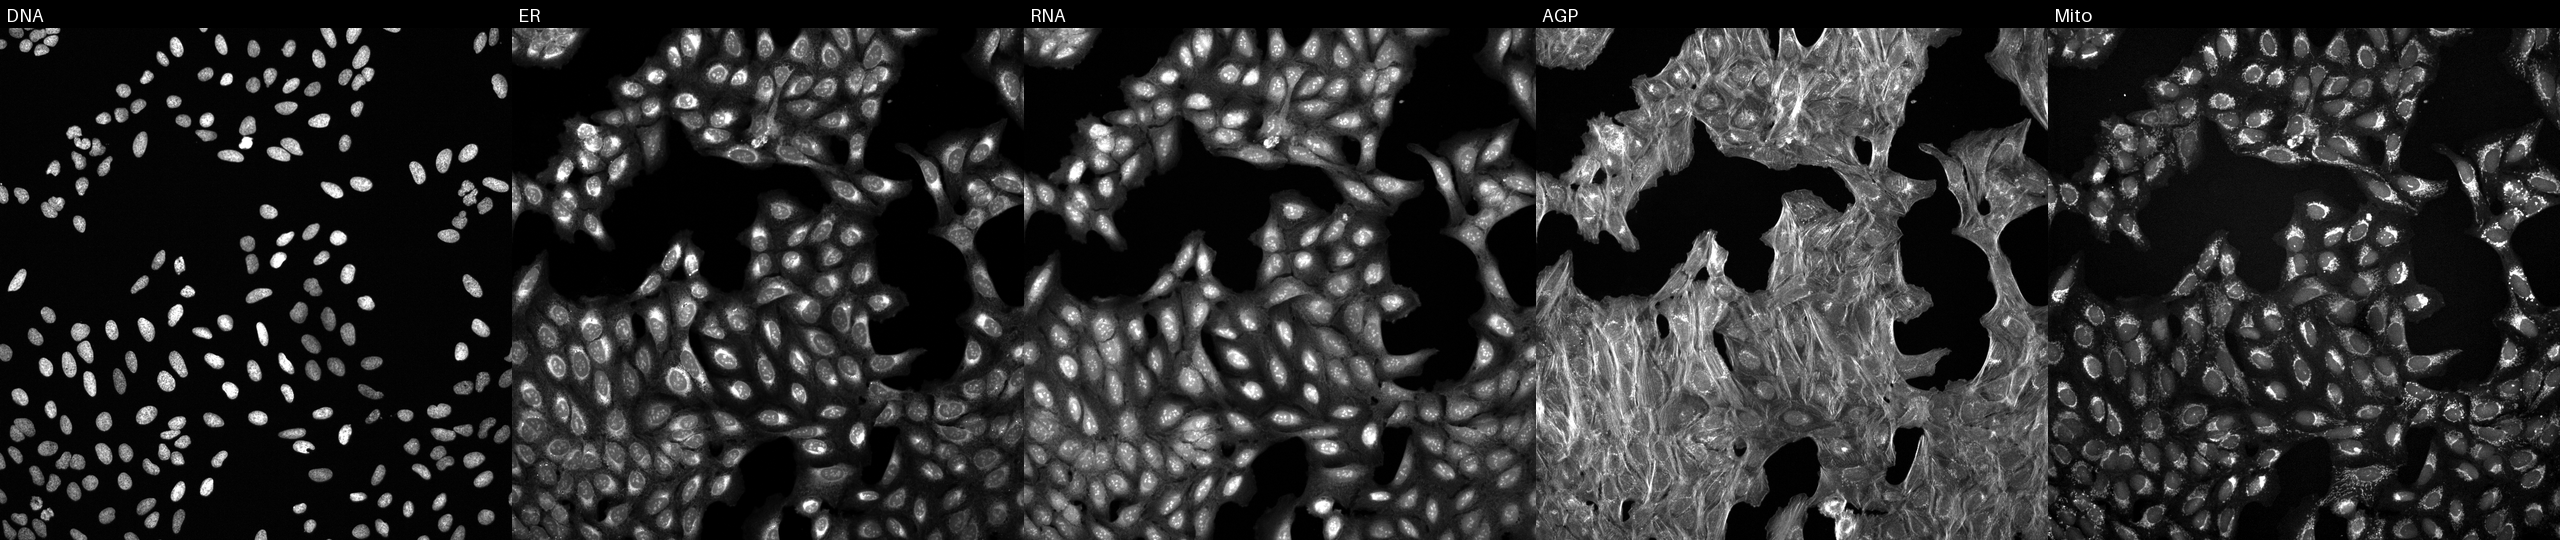
High-content fluorescence microscopy (Cell Painting). Cell line: U2OS. Perturbation: exposed to a small-molecule compound (InChIKey CXFVIIUBHFECDC-UHFFFAOYSA-N) (JUMP id JCP2022_014023). From left to right: DNA (nuclei); ER (endoplasmic reticulum); RNA (nucleoli and cytoplasmic RNA); AGP (actin cytoskeleton, Golgi, and plasma membrane); Mito (mitochondria).